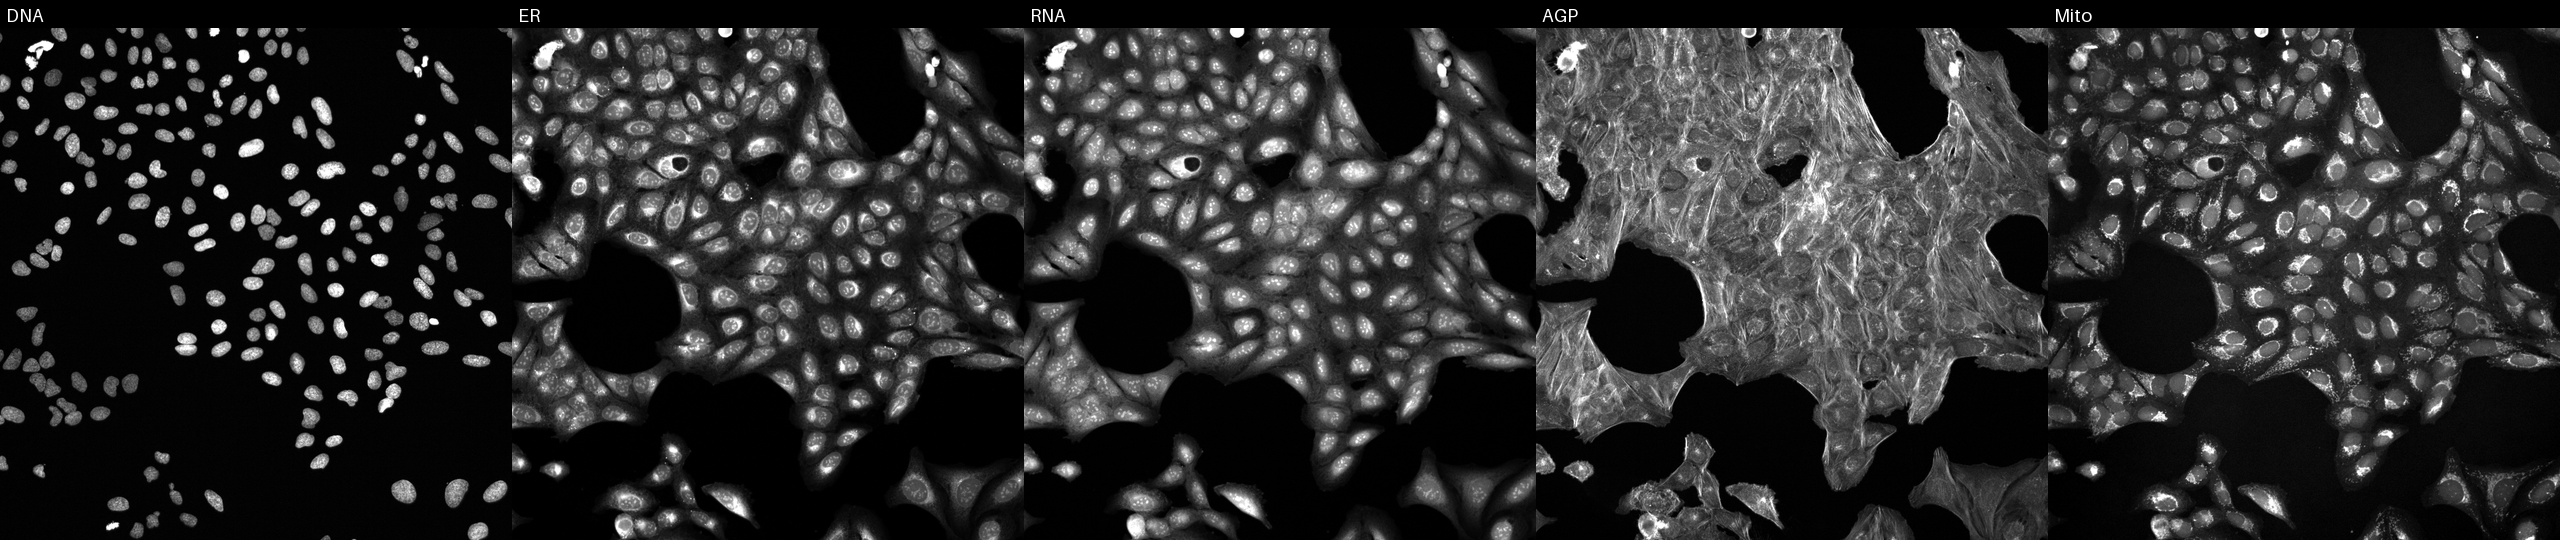
This image strip shows the five Cell Painting channels for a single field of U2OS cells treated with a small-molecule compound (InChIKey PBBGSZCBWVPOOL-UHFFFAOYSA-N) (JUMP id JCP2022_067426). From left to right: DNA (nuclei); ER (endoplasmic reticulum); RNA (nucleoli and cytoplasmic RNA); AGP (actin cytoskeleton, Golgi, and plasma membrane); Mito (mitochondria). Source 6, plate 110000293081, well O22.